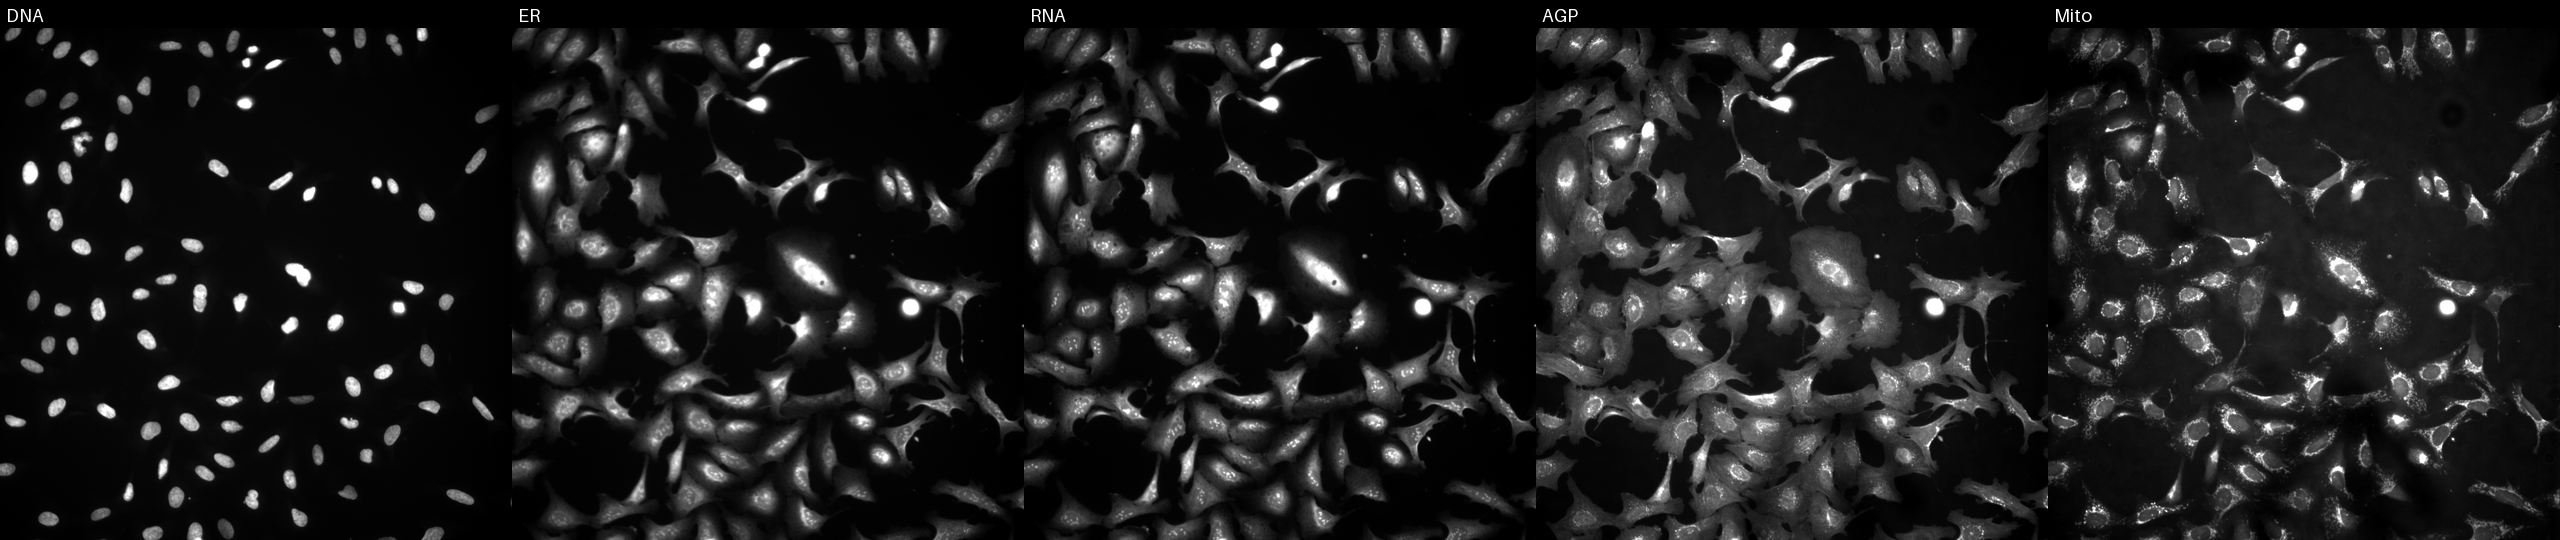
From left to right: DNA (nuclei); ER (endoplasmic reticulum); RNA (nucleoli and cytoplasmic RNA); AGP (actin cytoskeleton, Golgi, and plasma membrane); Mito (mitochondria). U2OS osteosarcoma cells transduced with an ORF construct for ZFP64 (JUMP id JCP2022_908013). Cell Painting assay, JUMP-CP dataset.